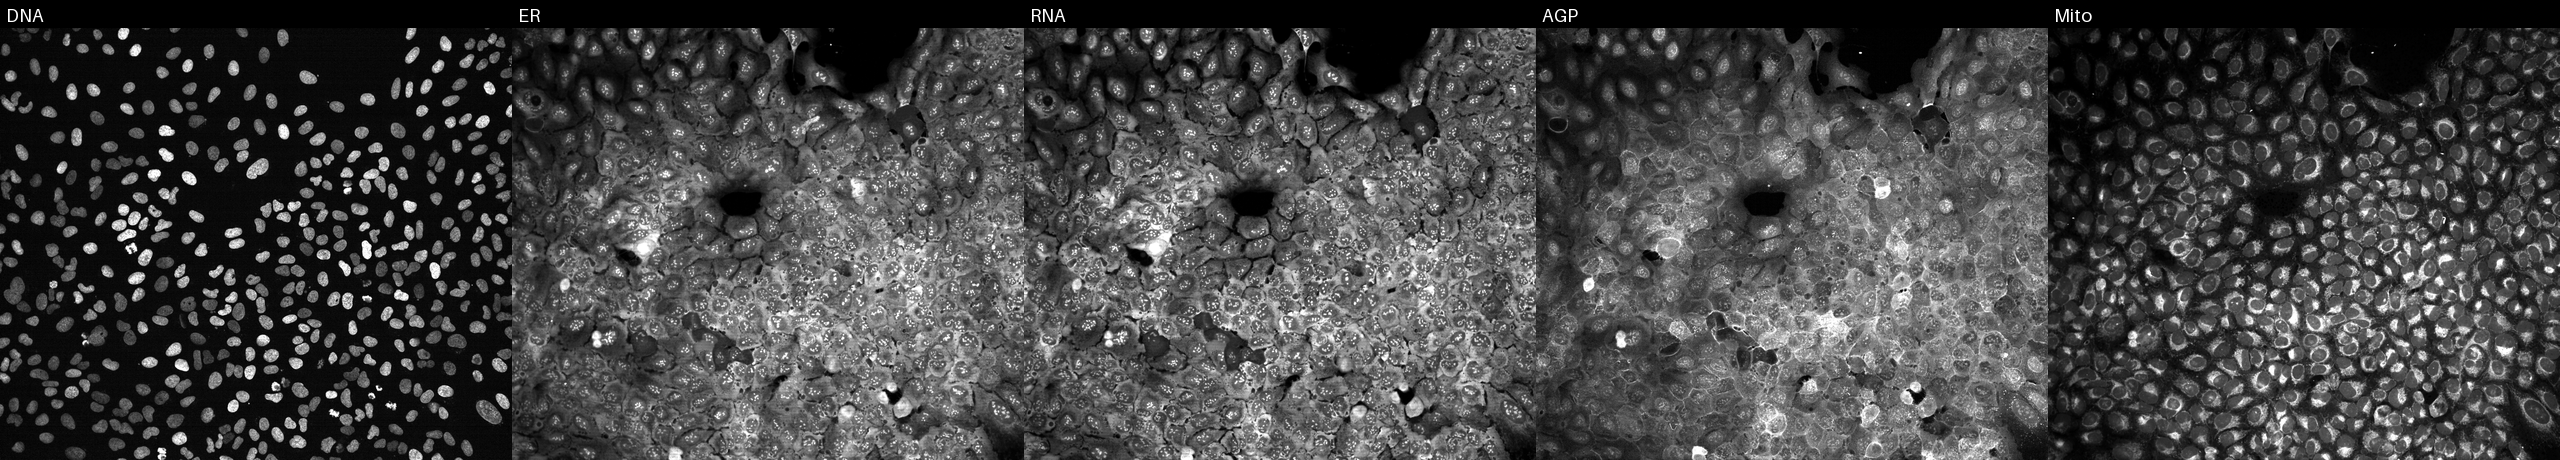
JUMP Cell Painting — CRISPR plate. U2OS cells with CA12 knocked out by CRISPR (JUMP id JCP2022_800974). The five panels, left to right, show DNA (nuclei); ER (endoplasmic reticulum); RNA (nucleoli and cytoplasmic RNA); AGP (actin cytoskeleton, Golgi, and plasma membrane); Mito (mitochondria).